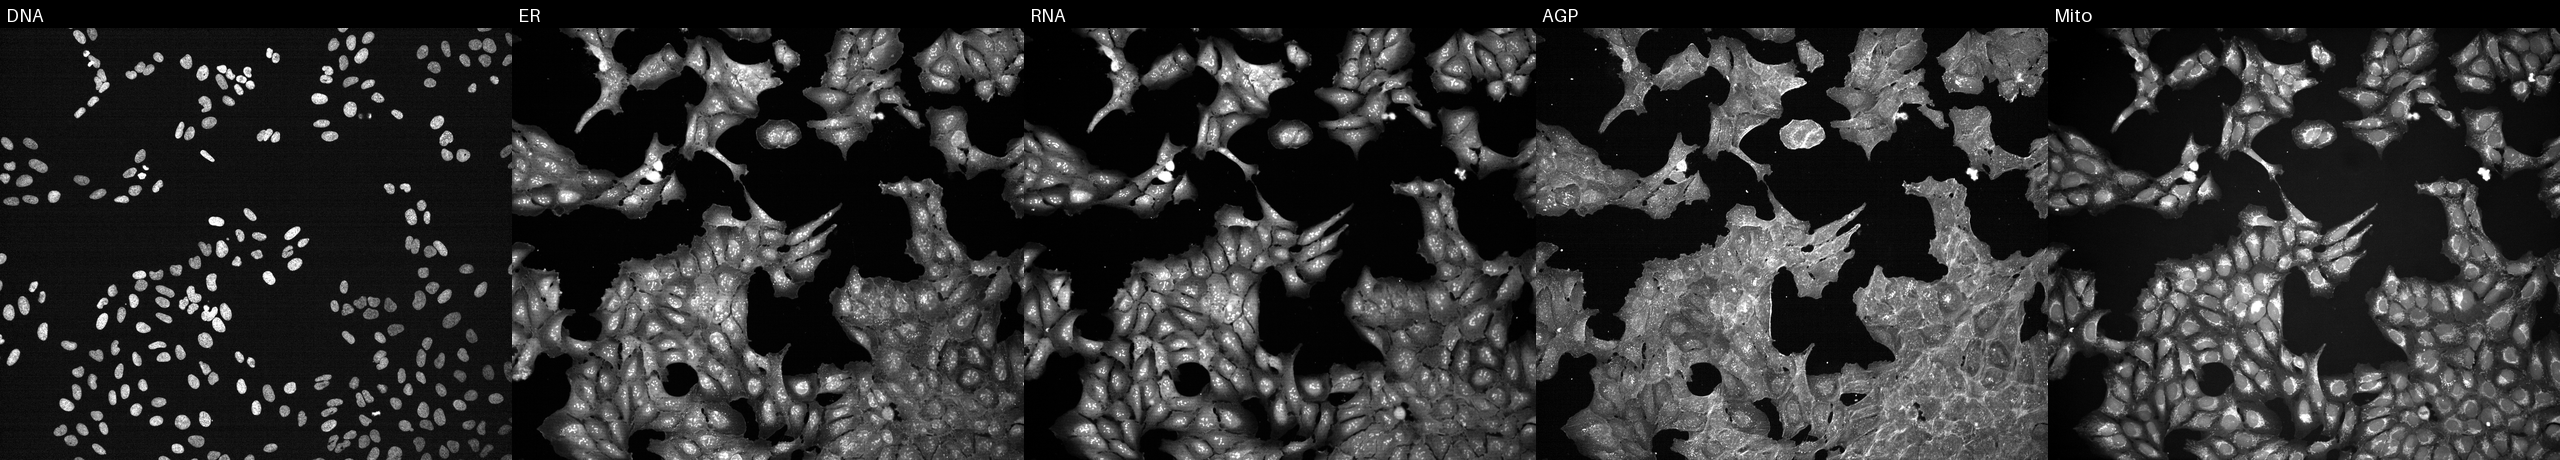
Panels show, left to right, DNA, ER, RNA, AGP, and Mito. U2OS osteosarcoma cells perturbed with a small-molecule compound (InChIKey MXJWRABVEGLYDG-UHFFFAOYSA-N) (JUMP id JCP2022_057163). Cell Painting assay, JUMP-CP dataset. Source 7, plate CP2-SC1-25, well I21.